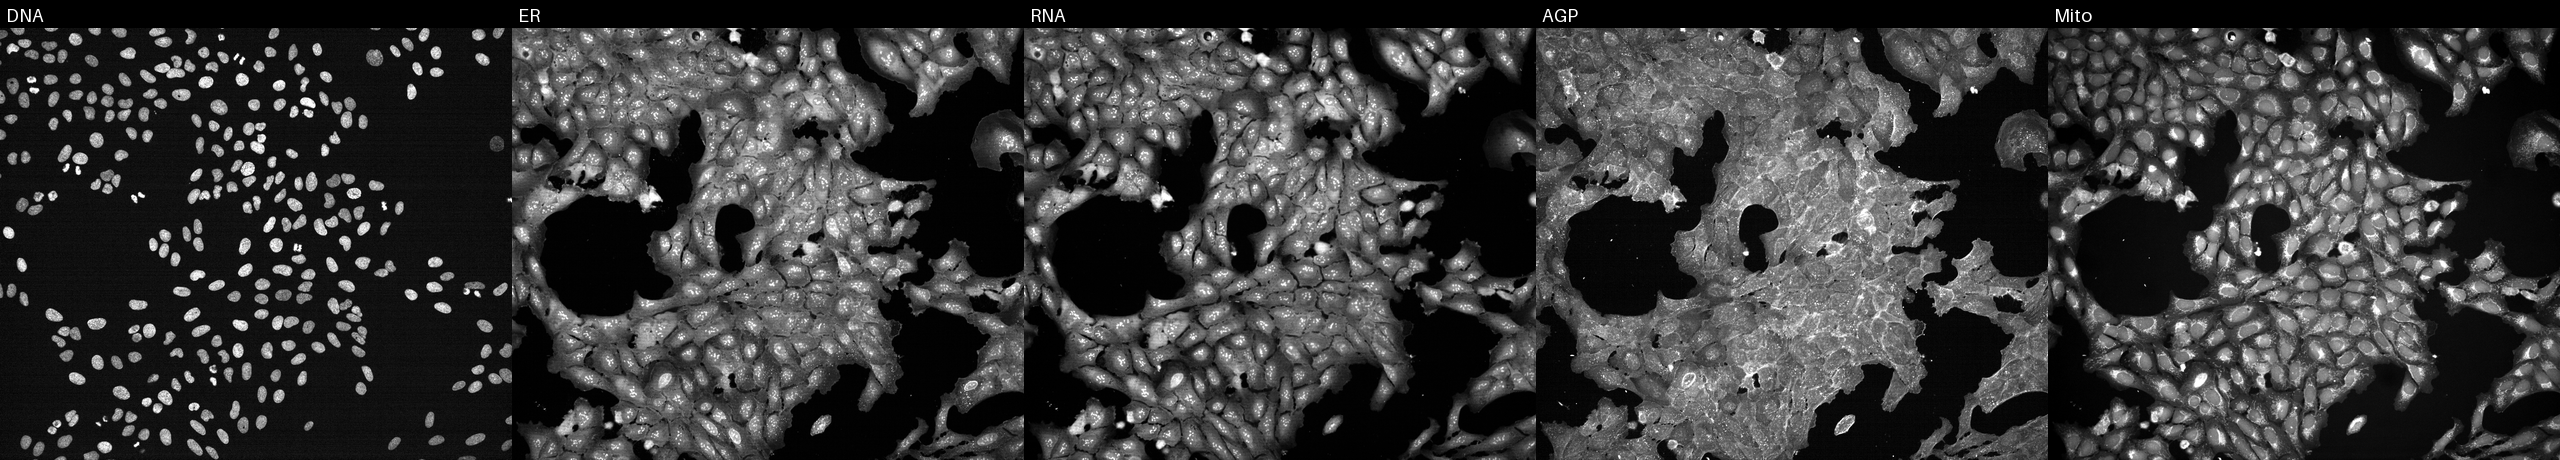
Five-channel Cell Painting image of U2OS cells treated with DMSO vehicle only (negative control). Panels show, left to right, DNA, ER, RNA, AGP, and Mito. Source 7, plate CP2-SC1-25, well E18.